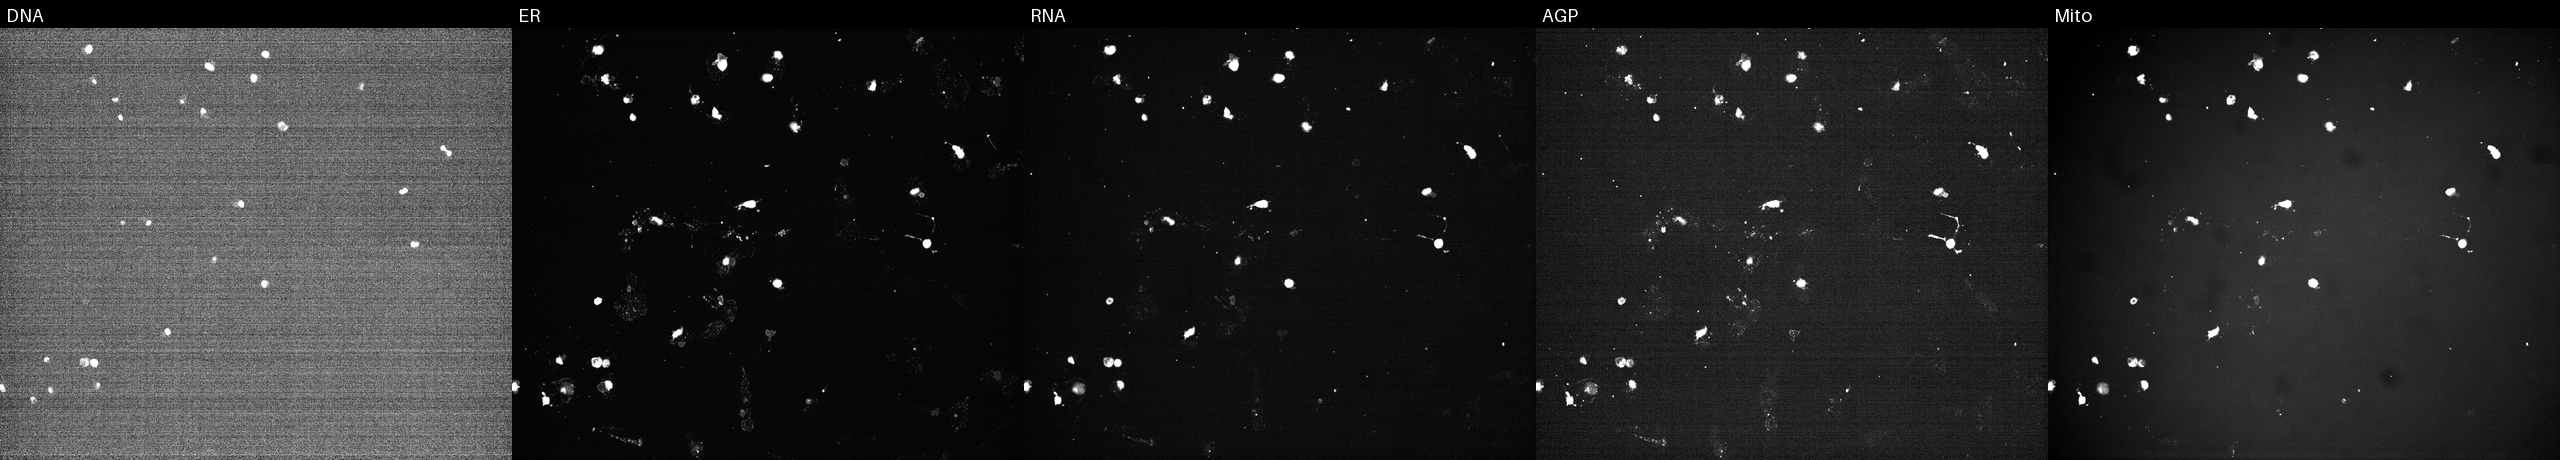
Five-channel Cell Painting image of U2OS cells treated with a small-molecule compound (InChIKey VERWOWGGCGHDQE-UHFFFAOYSA-N) (JUMP id JCP2022_093480). Channels (left→right): DNA (nuclei); ER (endoplasmic reticulum); RNA (nucleoli and cytoplasmic RNA); AGP (actin cytoskeleton, Golgi, and plasma membrane); Mito (mitochondria).